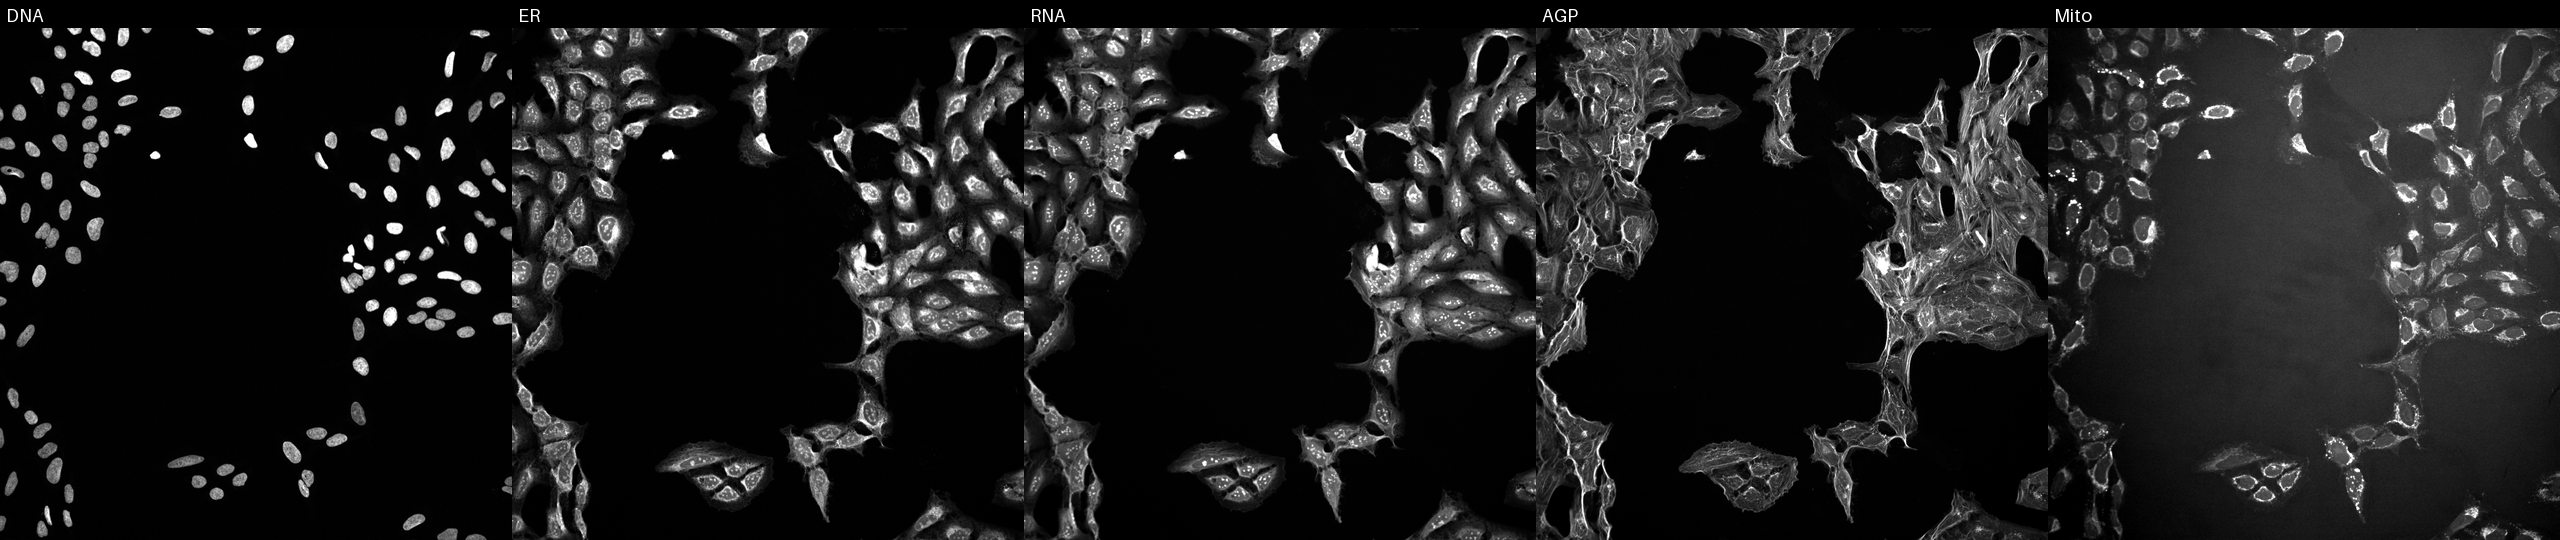
High-content fluorescence microscopy (Cell Painting). Cell line: U2OS. Perturbation: exposed to DMSO alone as a negative control. From left to right: Hoechst 33342, concanavalin A, SYTO 14, phalloidin and WGA, MitoTracker. Source 10, plate Dest210727-153003, well A20.